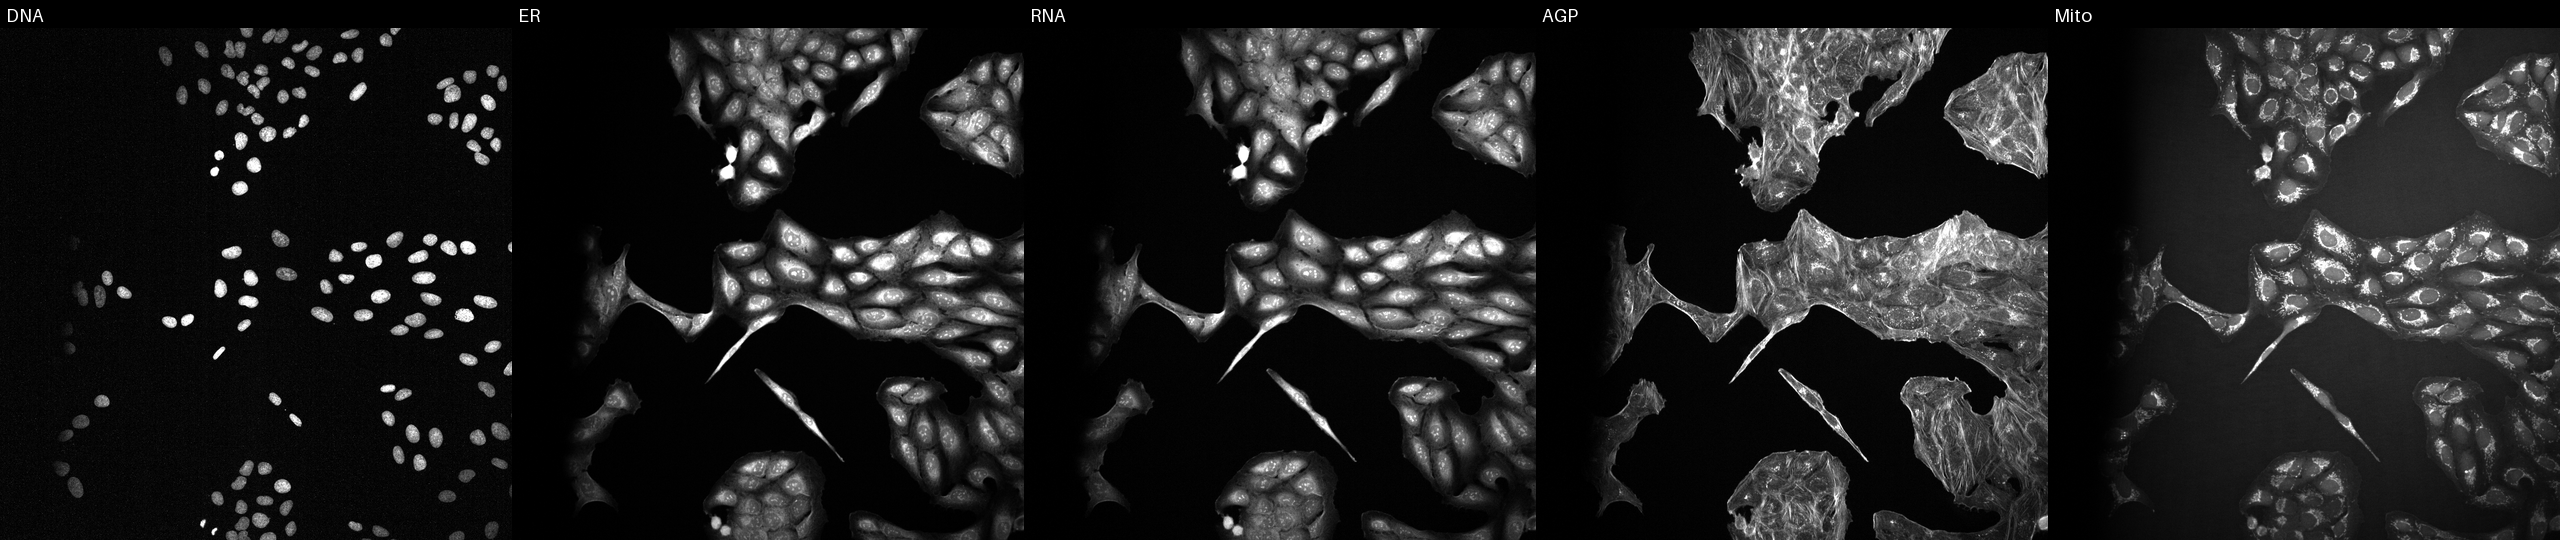
U2OS cells, Cell Painting assay, perturbed with a small-molecule compound (InChIKey ALBKMJDFBZVHAK-UHFFFAOYSA-N). Panels show, left to right, DNA, ER, RNA, AGP, and Mito. Each panel is percentile-stretched 16-bit fluorescence.